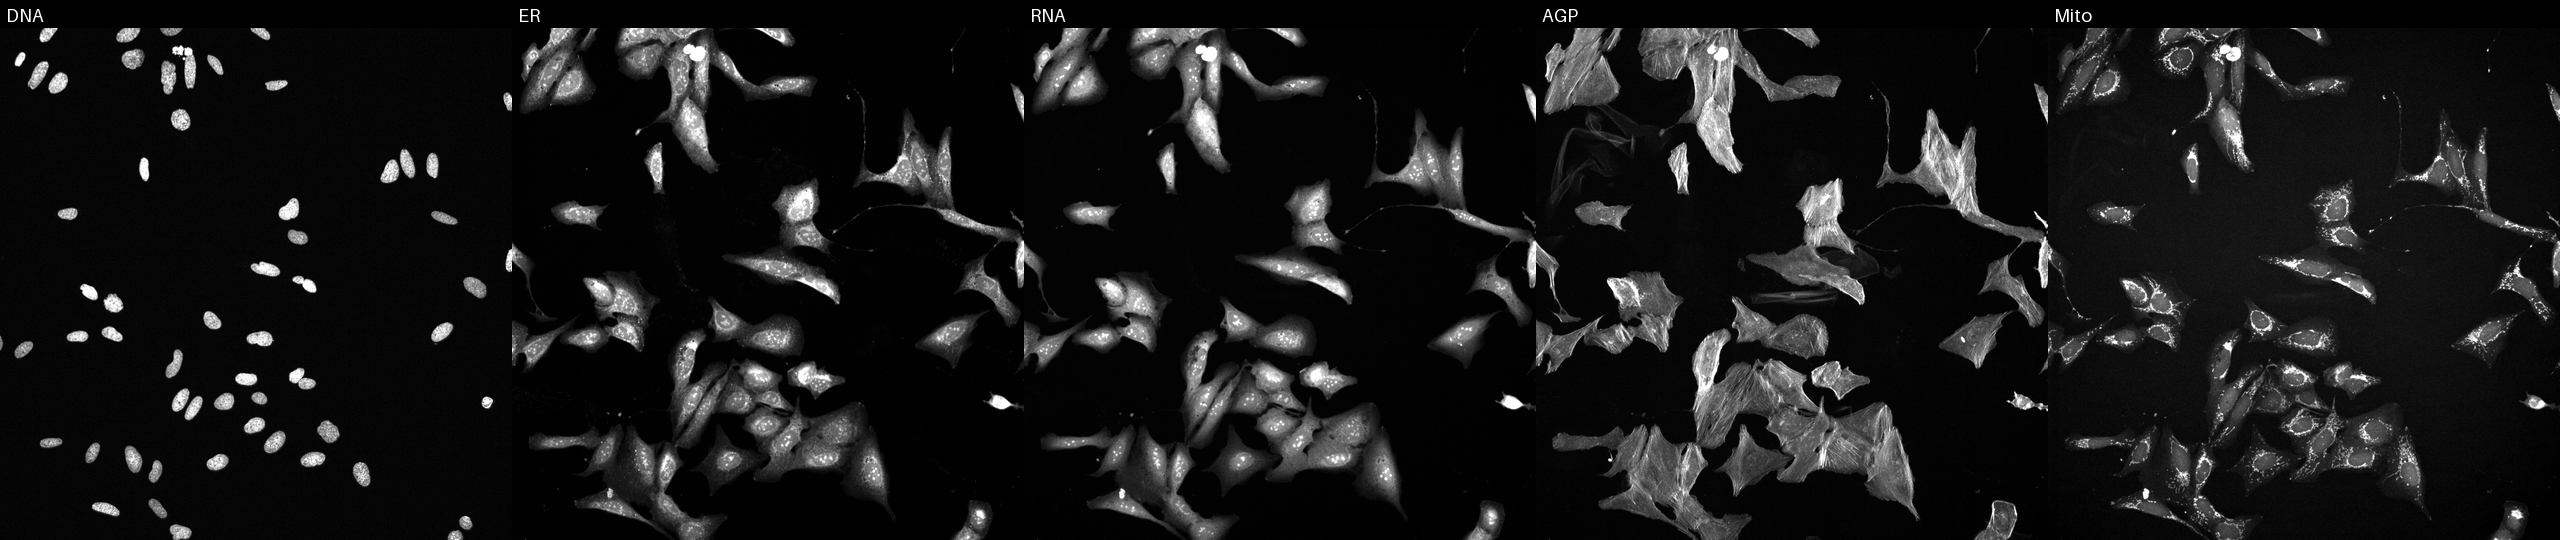
High-content fluorescence microscopy (Cell Painting). Cell line: U2OS. Perturbation: exposed to a small-molecule compound (InChIKey YPHMISFOHDHNIV-UHFFFAOYSA-N) (JUMP id JCP2022_109917). The five panels, left to right, show DNA (nuclei); ER (endoplasmic reticulum); RNA (nucleoli and cytoplasmic RNA); AGP (actin cytoskeleton, Golgi, and plasma membrane); Mito (mitochondria).